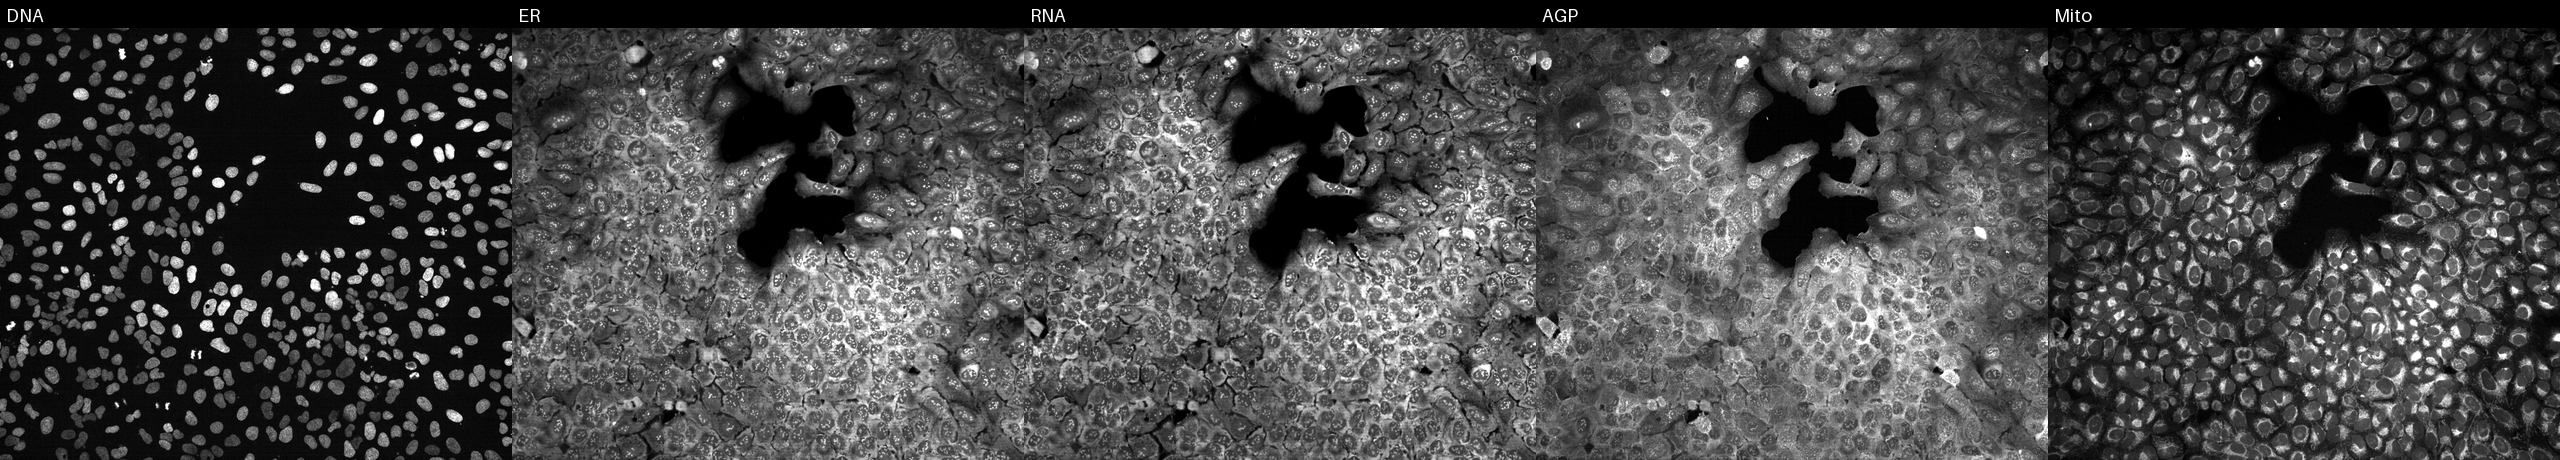
Panels show, left to right, Hoechst 33342, concanavalin A, SYTO 14, phalloidin and WGA, MitoTracker. U2OS osteosarcoma cells following CRISPR knockout of TYMP (JUMP id JCP2022_807429). Cell Painting assay, JUMP-CP dataset.